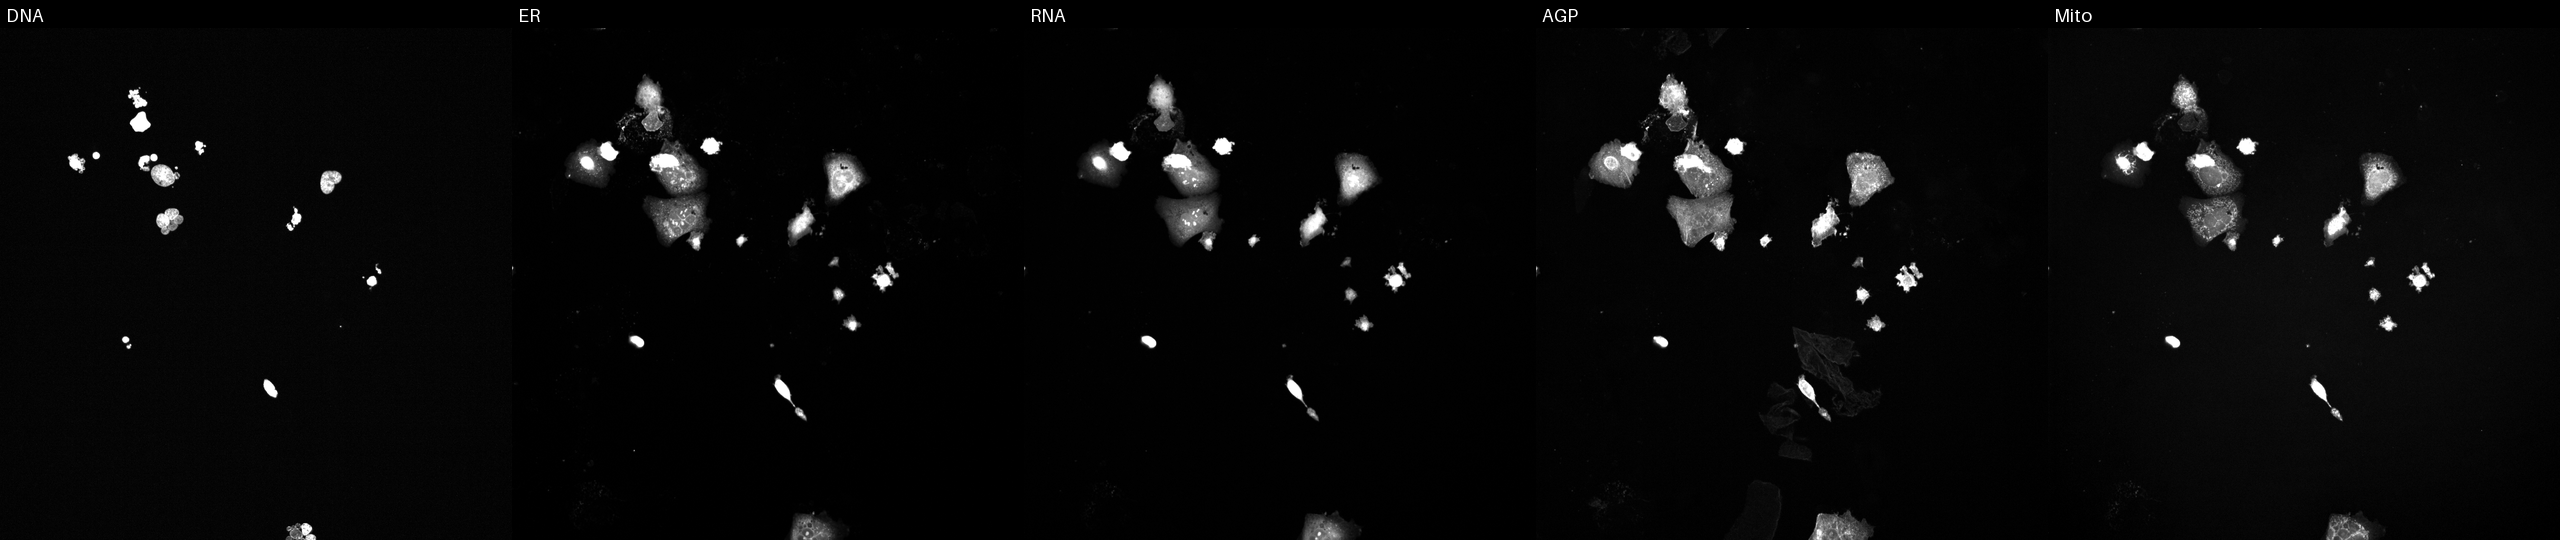
This image strip shows the five Cell Painting channels for a single field of U2OS cells treated with a small-molecule compound (InChIKey MTJHLONVHHPNSI-UHFFFAOYSA-N). Channels (left→right): DNA (nuclei); ER (endoplasmic reticulum); RNA (nucleoli and cytoplasmic RNA); AGP (actin cytoskeleton, Golgi, and plasma membrane); Mito (mitochondria).